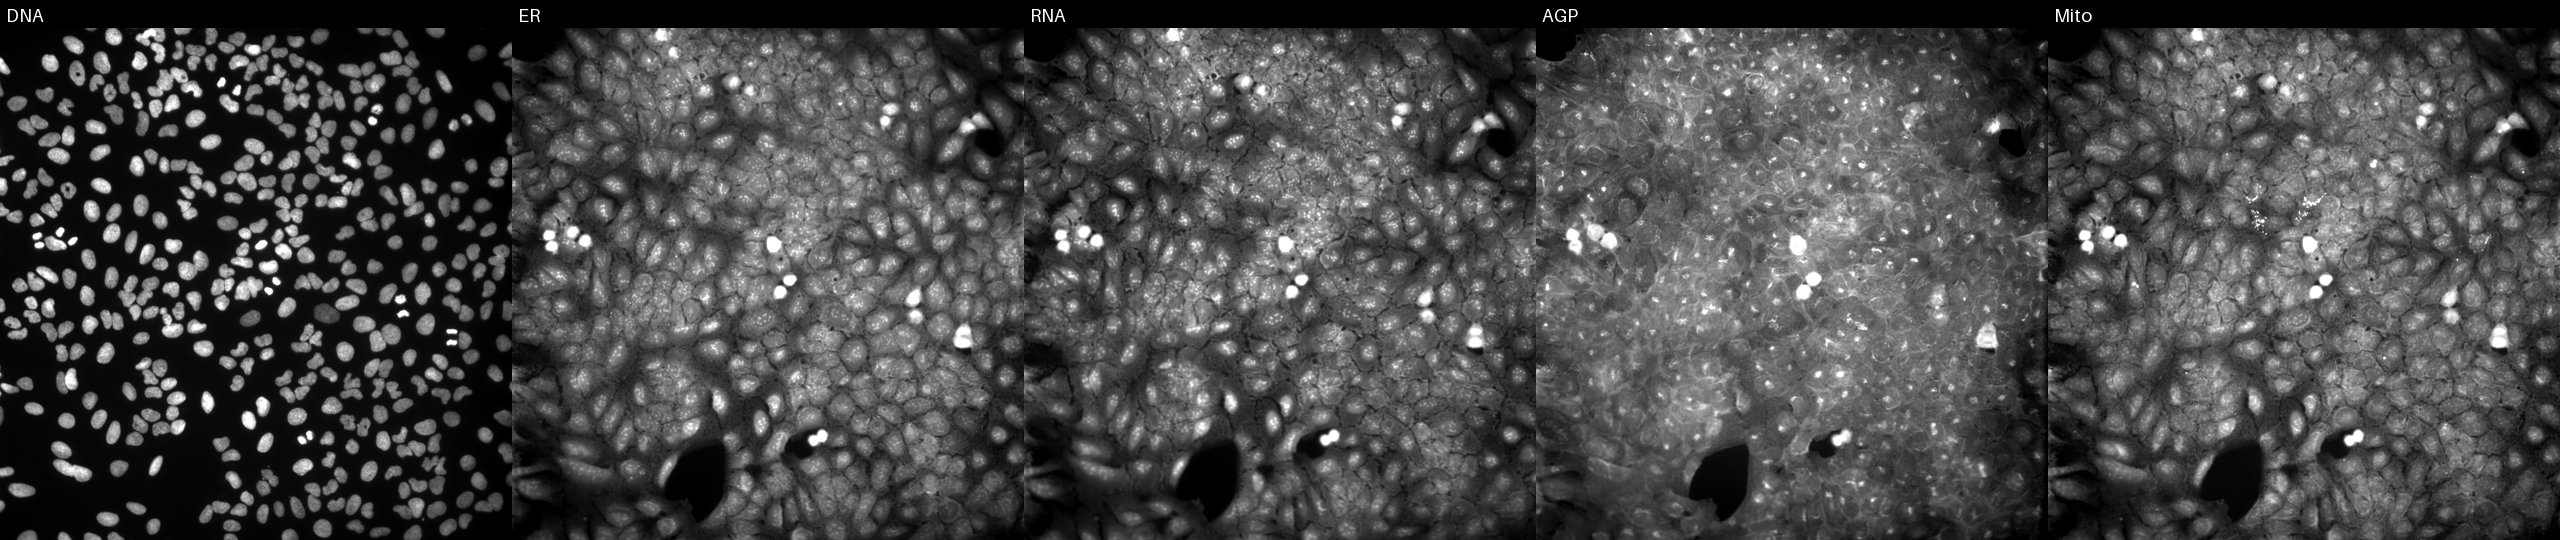
Panels show, left to right, Hoechst 33342, concanavalin A, SYTO 14, phalloidin and WGA, MitoTracker. U2OS osteosarcoma cells perturbed with a small-molecule compound (InChIKey JUSSHHHTPQFACP-UHFFFAOYSA-N) (JUMP id JCP2022_042246). Cell Painting assay, JUMP-CP dataset. Source 9, plate GR00003381, well W16.